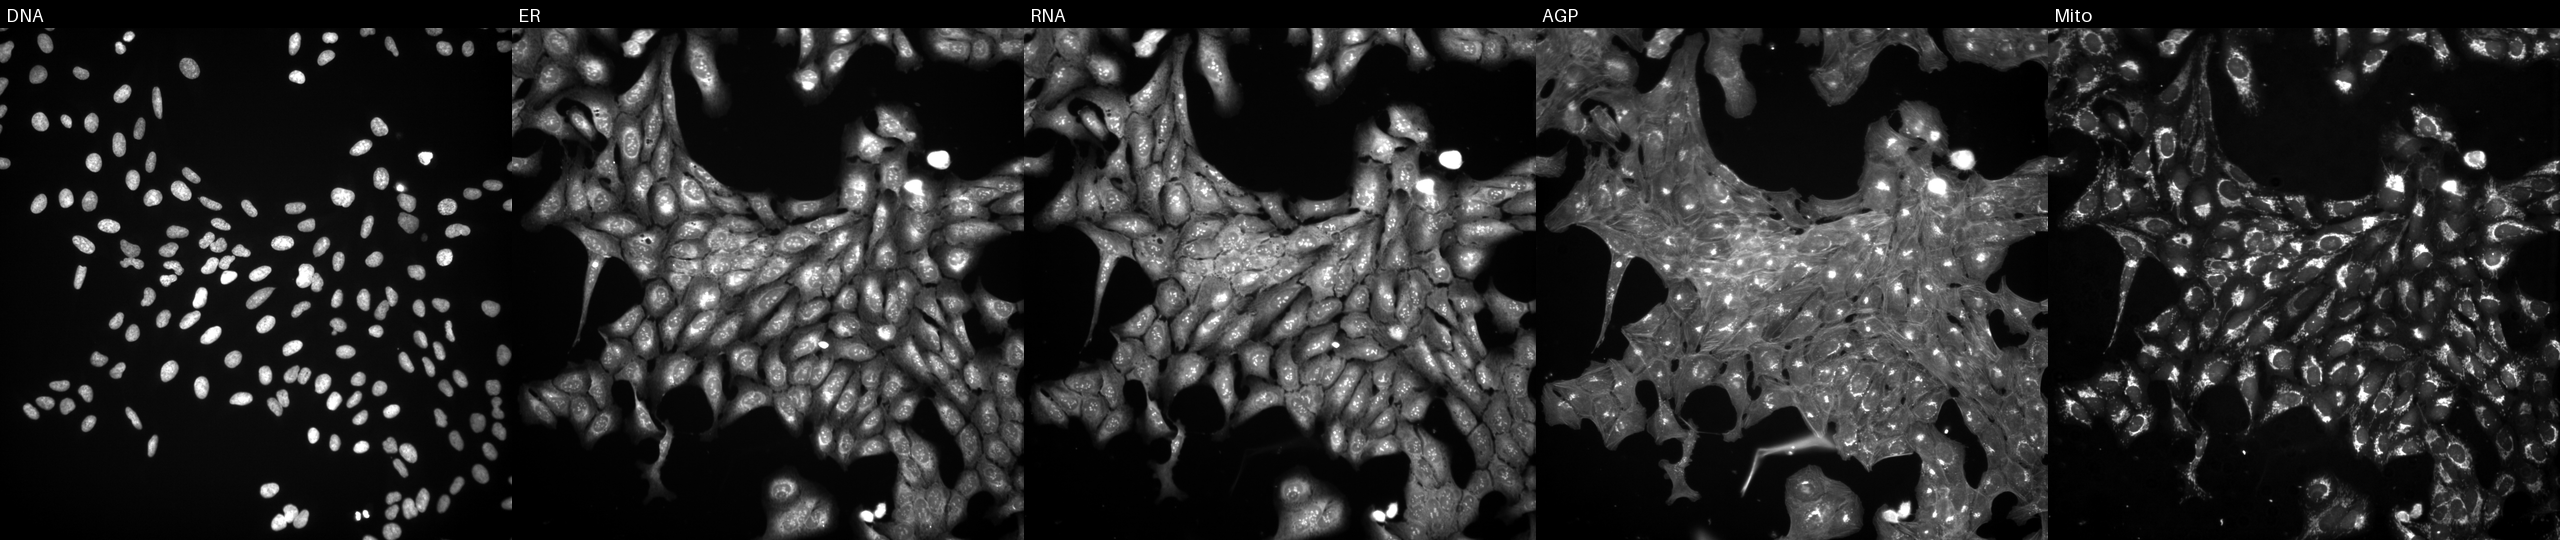
JUMP Cell Painting — TARGET2 plate. U2OS cells exposed to DMSO alone as a negative control (JUMP id JCP2022_033924). Channels (left→right): DNA, ER, RNA, AGP, and Mito.